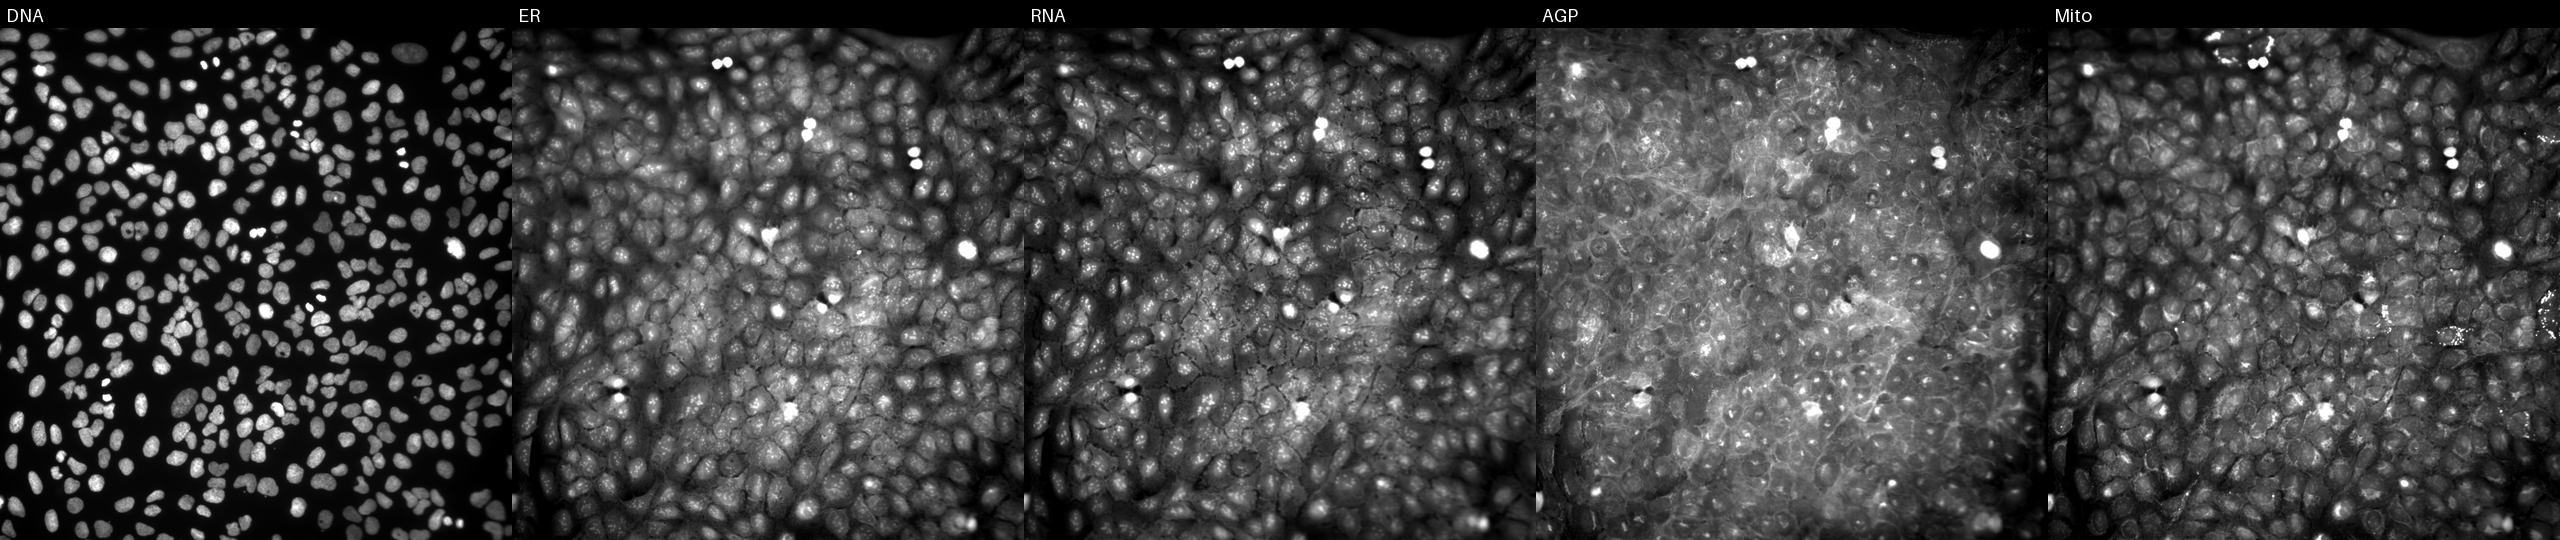
JUMP Cell Painting — COMPOUND plate. U2OS cells treated with a small-molecule compound (InChIKey PROXTNAOTPKFFY-UHFFFAOYSA-N) (JUMP id JCP2022_070515). The five panels, left to right, show Hoechst 33342, concanavalin A, SYTO 14, phalloidin and WGA, MitoTracker.